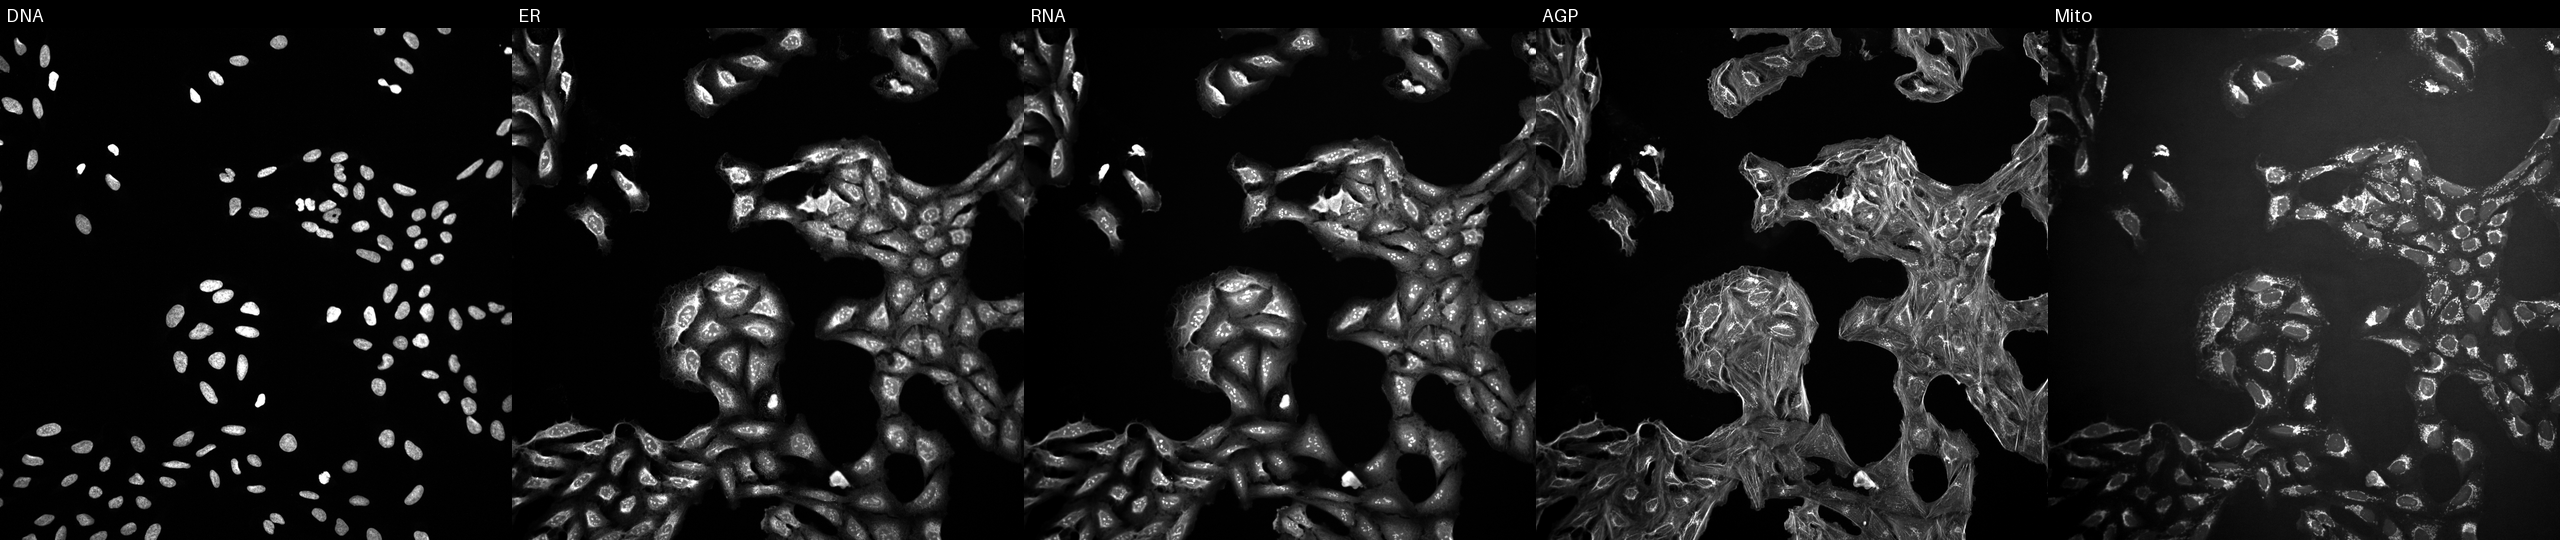
High-content fluorescence microscopy (Cell Painting). Cell line: U2OS. Perturbation: treated with DMSO vehicle only (negative control). Channels (left→right): DNA, ER, RNA, AGP, and Mito.